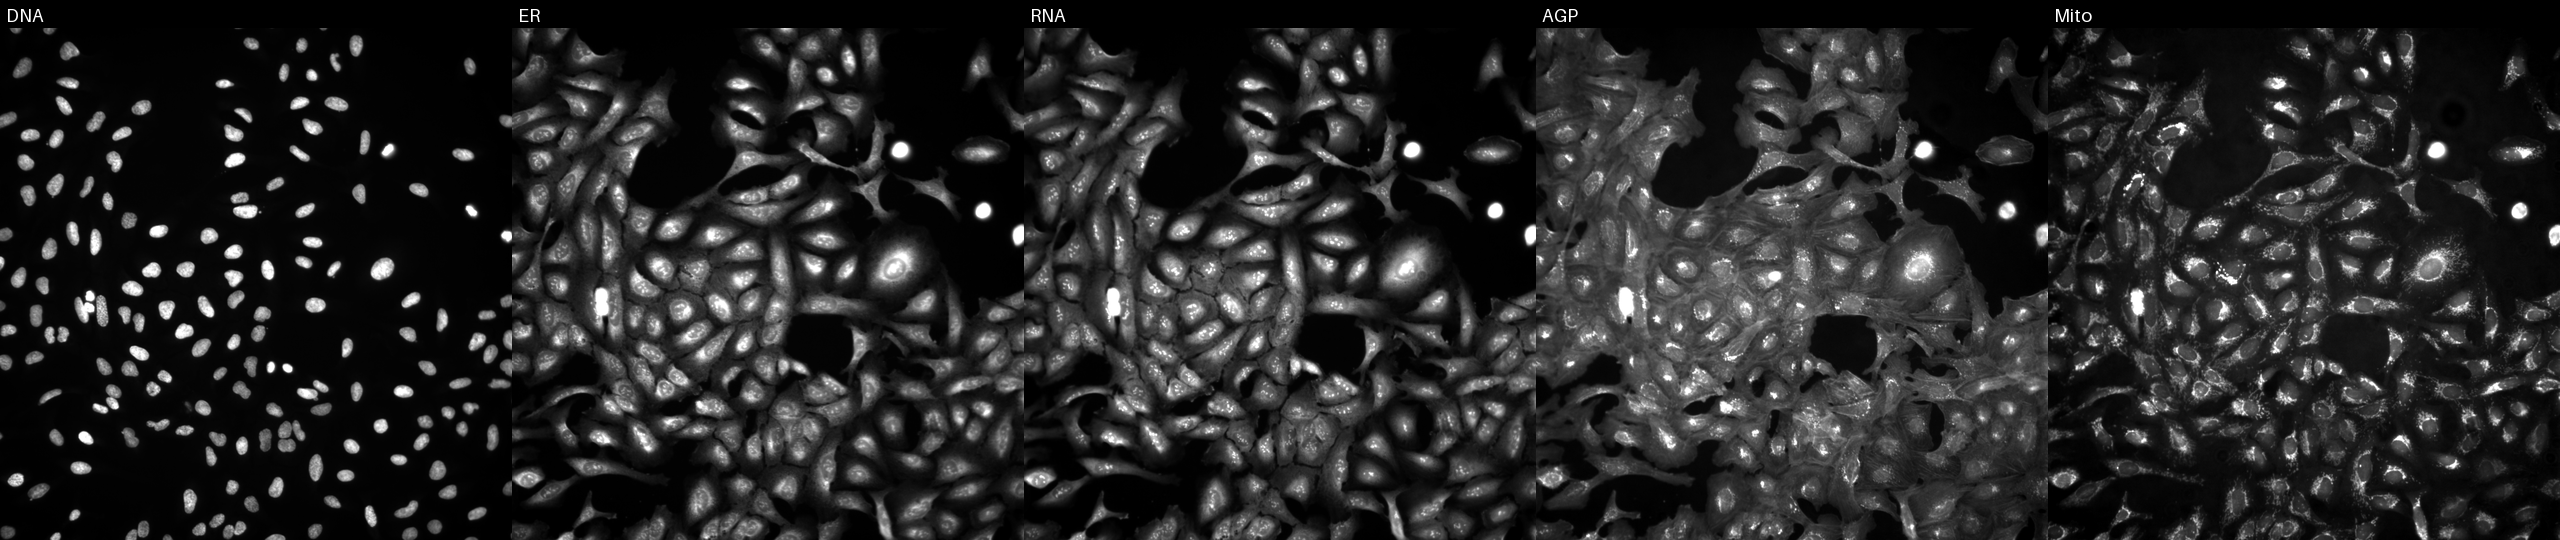
High-content fluorescence microscopy (Cell Painting). Cell line: U2OS. Perturbation: untreated (empty-well control) (JUMP id JCP2022_999999). From left to right: Hoechst 33342, concanavalin A, SYTO 14, phalloidin and WGA, MitoTracker. Source 4, plate BR00124793, well M18.